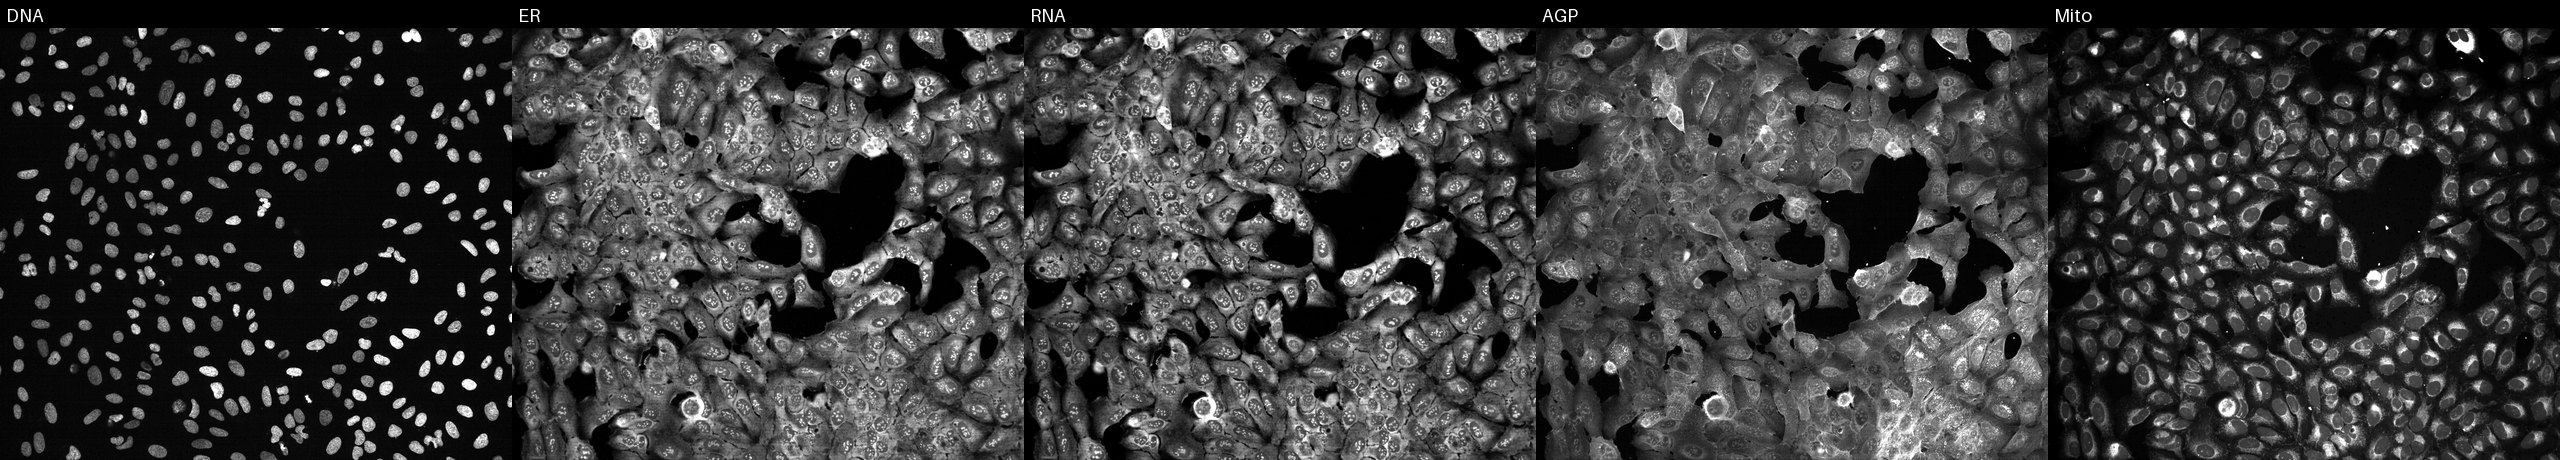
U2OS cells, Cell Painting assay, with ATP4A knocked out by CRISPR. Channels (left→right): Hoechst 33342, concanavalin A, SYTO 14, phalloidin and WGA, MitoTracker. Each panel is percentile-stretched 16-bit fluorescence.